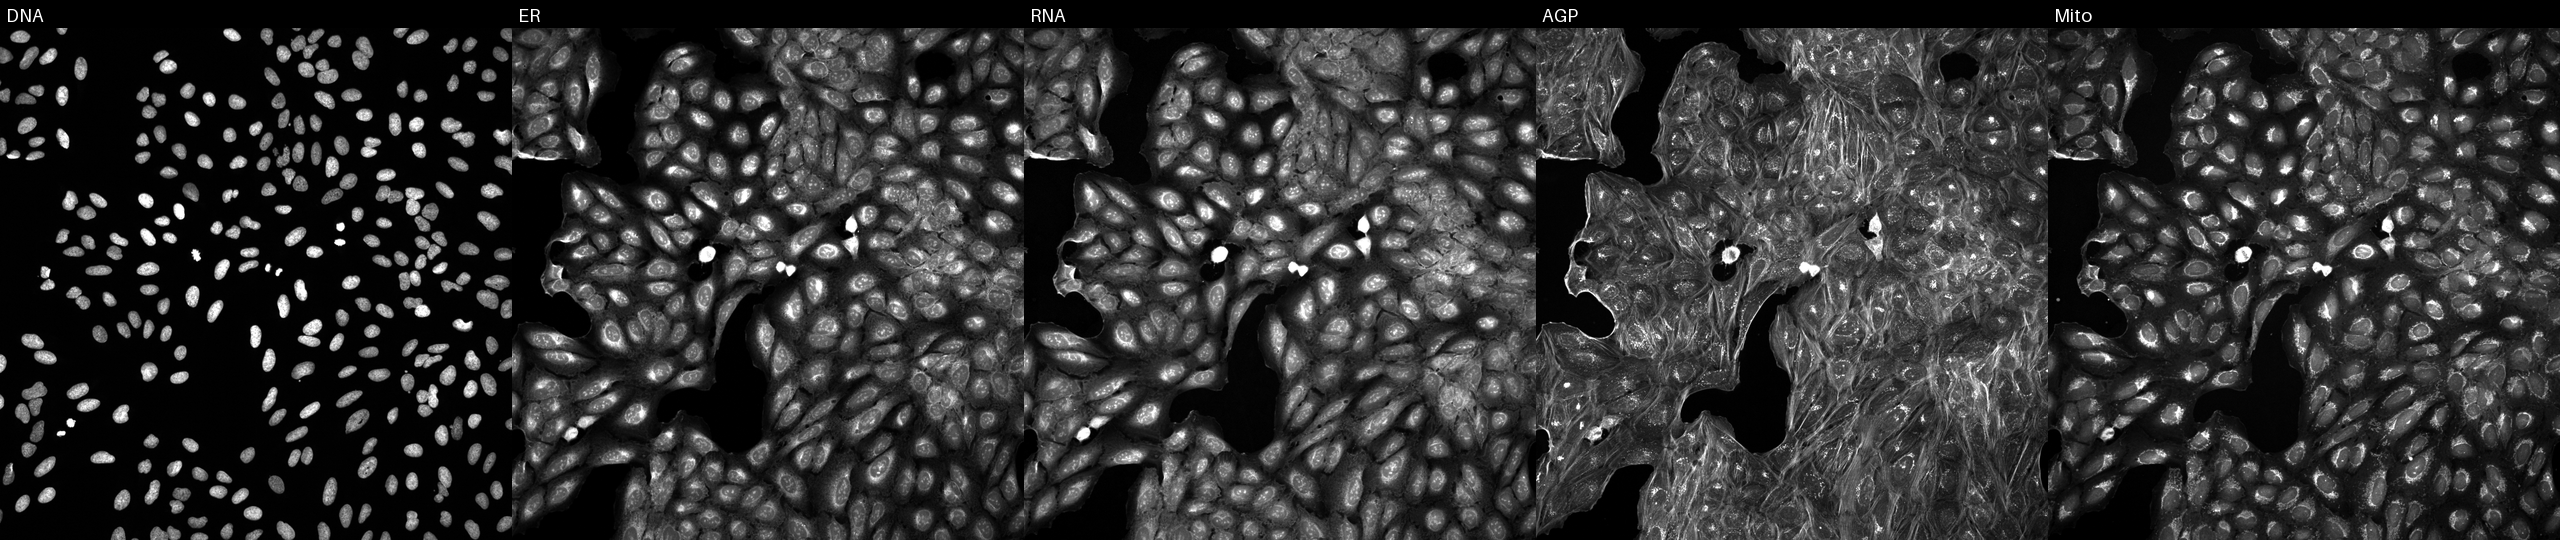
JUMP Cell Painting — TARGET2 plate. U2OS cells treated with DMSO vehicle only (negative control). Panels show, left to right, DNA, ER, RNA, AGP, and Mito.